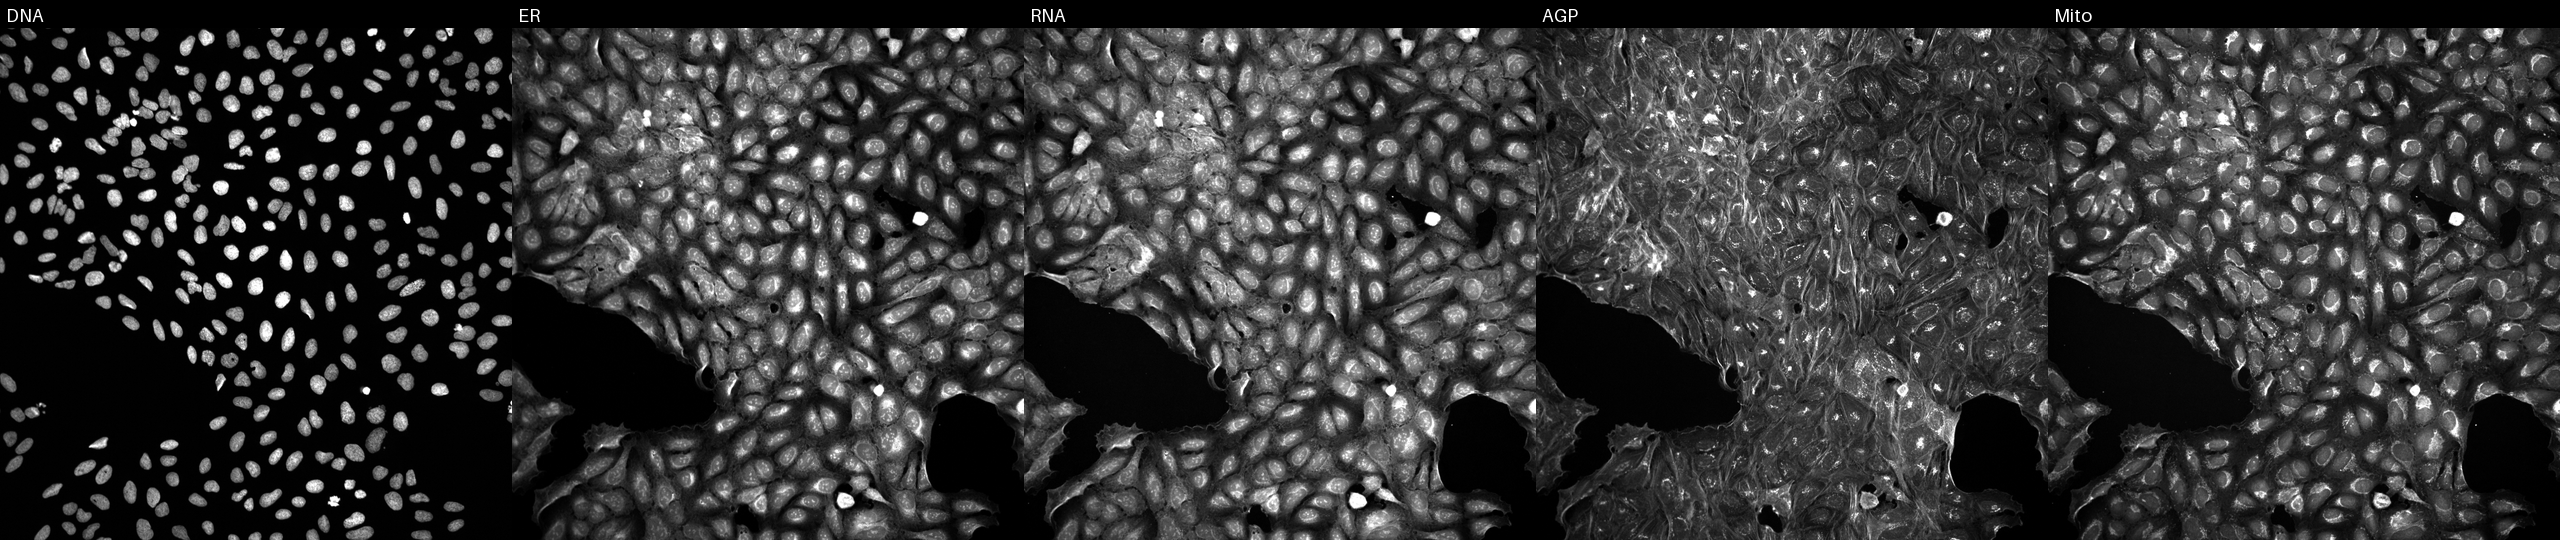
Five-channel Cell Painting image of U2OS cells treated with DMSO vehicle only (negative control). The five panels, left to right, show DNA, ER, RNA, AGP, and Mito. Source 5, plate APTJUM106, well D02.